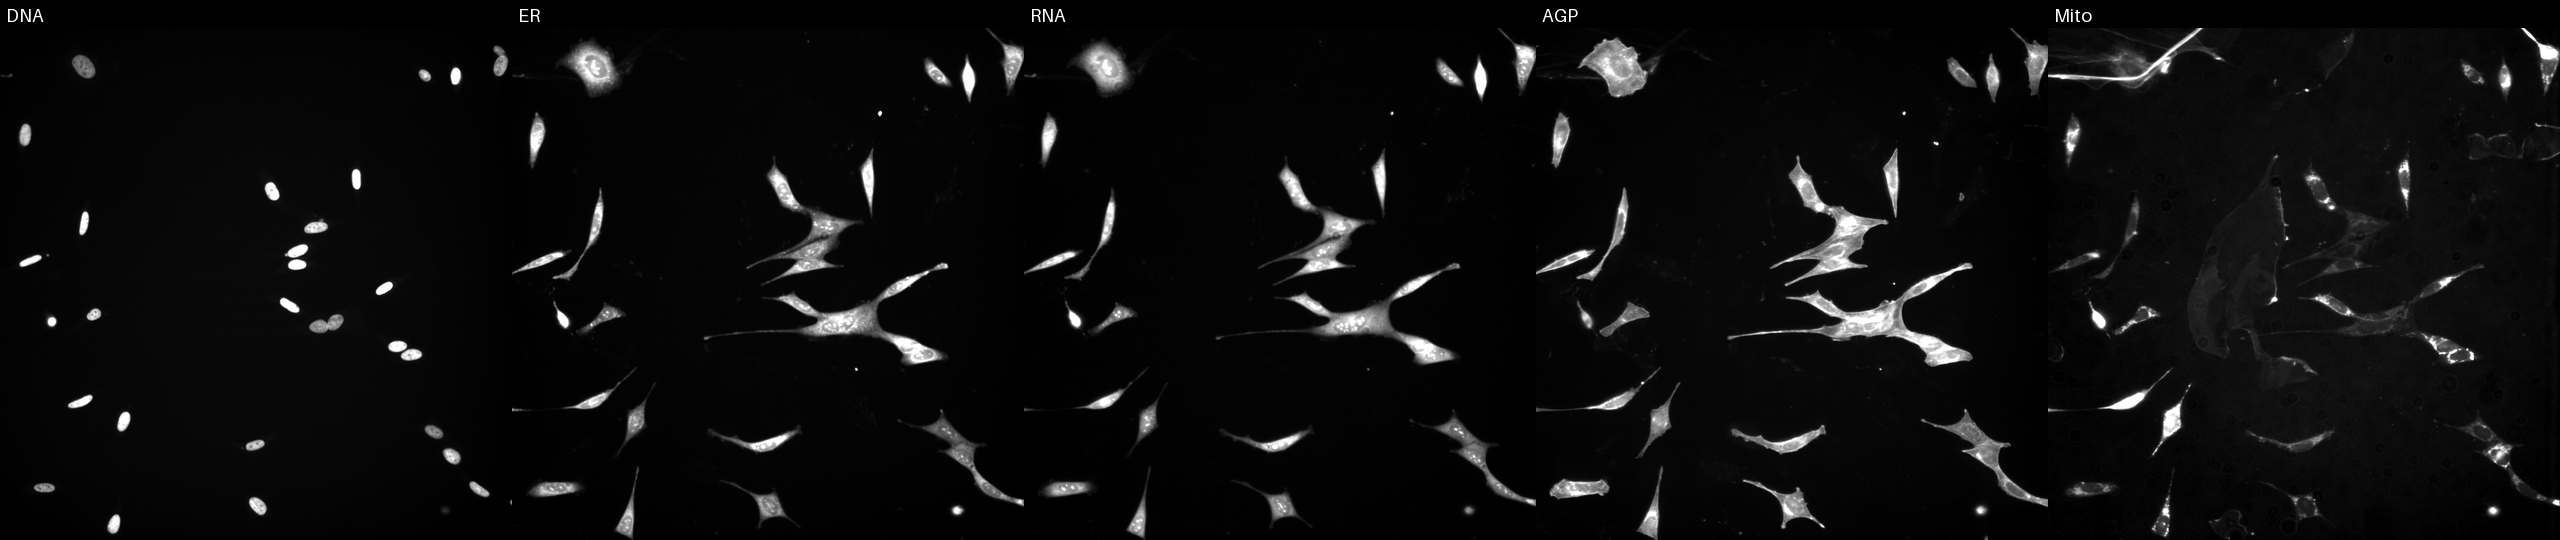
JUMP Cell Painting — TARGET2 plate. U2OS cells exposed to a small-molecule compound (InChIKey SOOPLNPQGWJZHY-UHFFFAOYSA-N) [SMILES: CCC1=NC(=O)C2CSSCCC=CC(CC(=O)NC(C(C)C)C(=O)N2)OC(=O)C(C(C)C)NC1=O]. Panels show, left to right, DNA (nuclei); ER (endoplasmic reticulum); RNA (nucleoli and cytoplasmic RNA); AGP (actin cytoskeleton, Golgi, and plasma membrane); Mito (mitochondria).